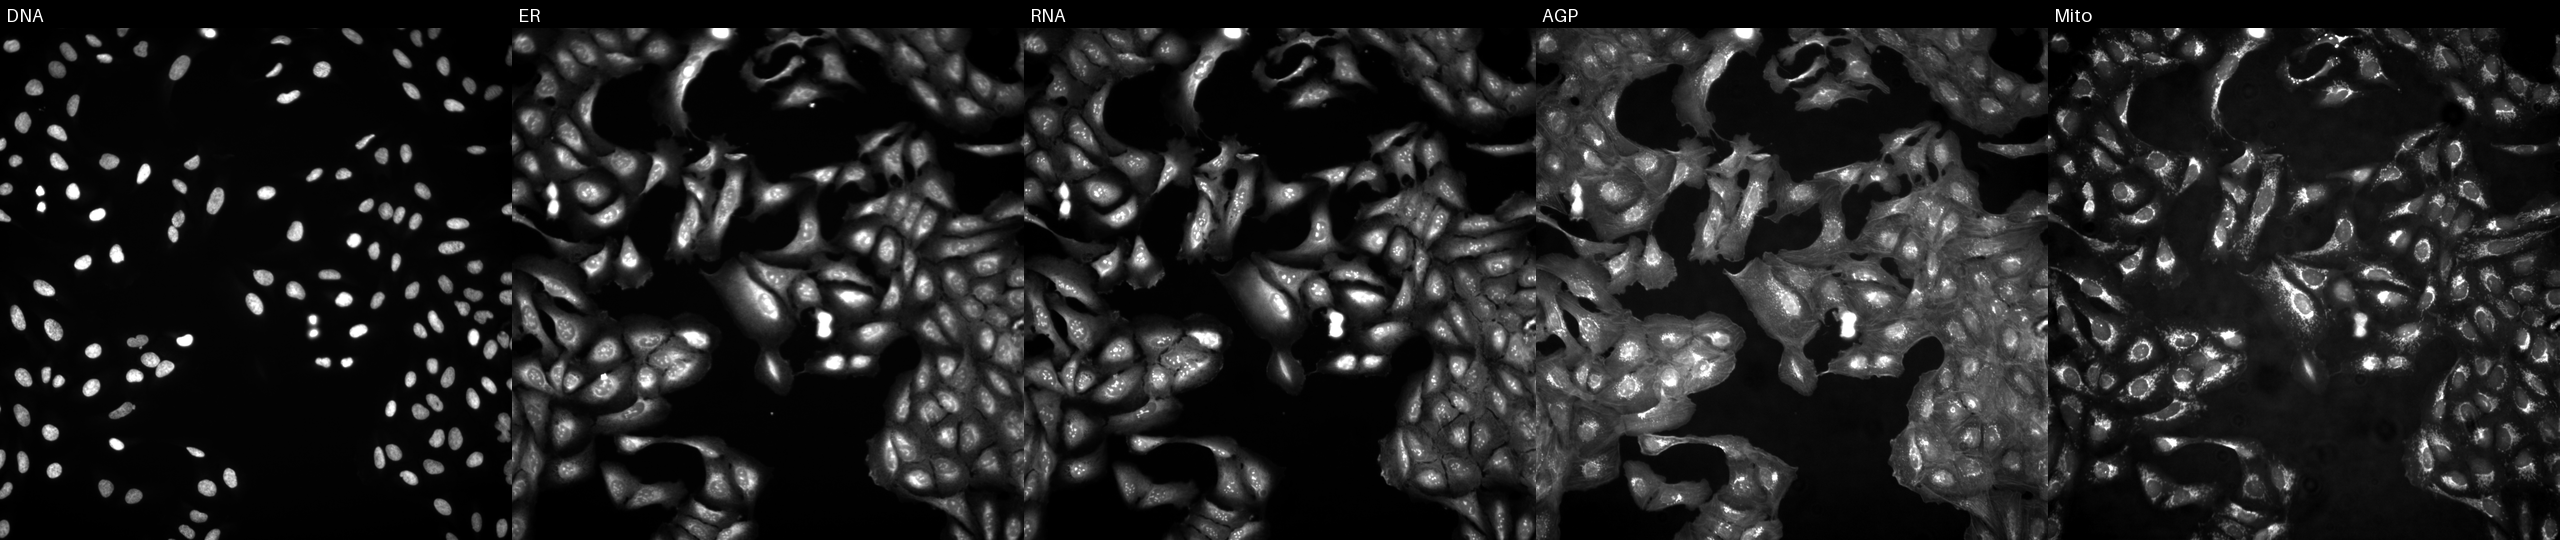
U2OS cells, Cell Painting assay, in an empty control well (no perturbation) (JUMP id JCP2022_999999). From left to right: Hoechst 33342, concanavalin A, SYTO 14, phalloidin and WGA, MitoTracker. Each panel is percentile-stretched 16-bit fluorescence. Source 4, plate BR00124793, well E13.